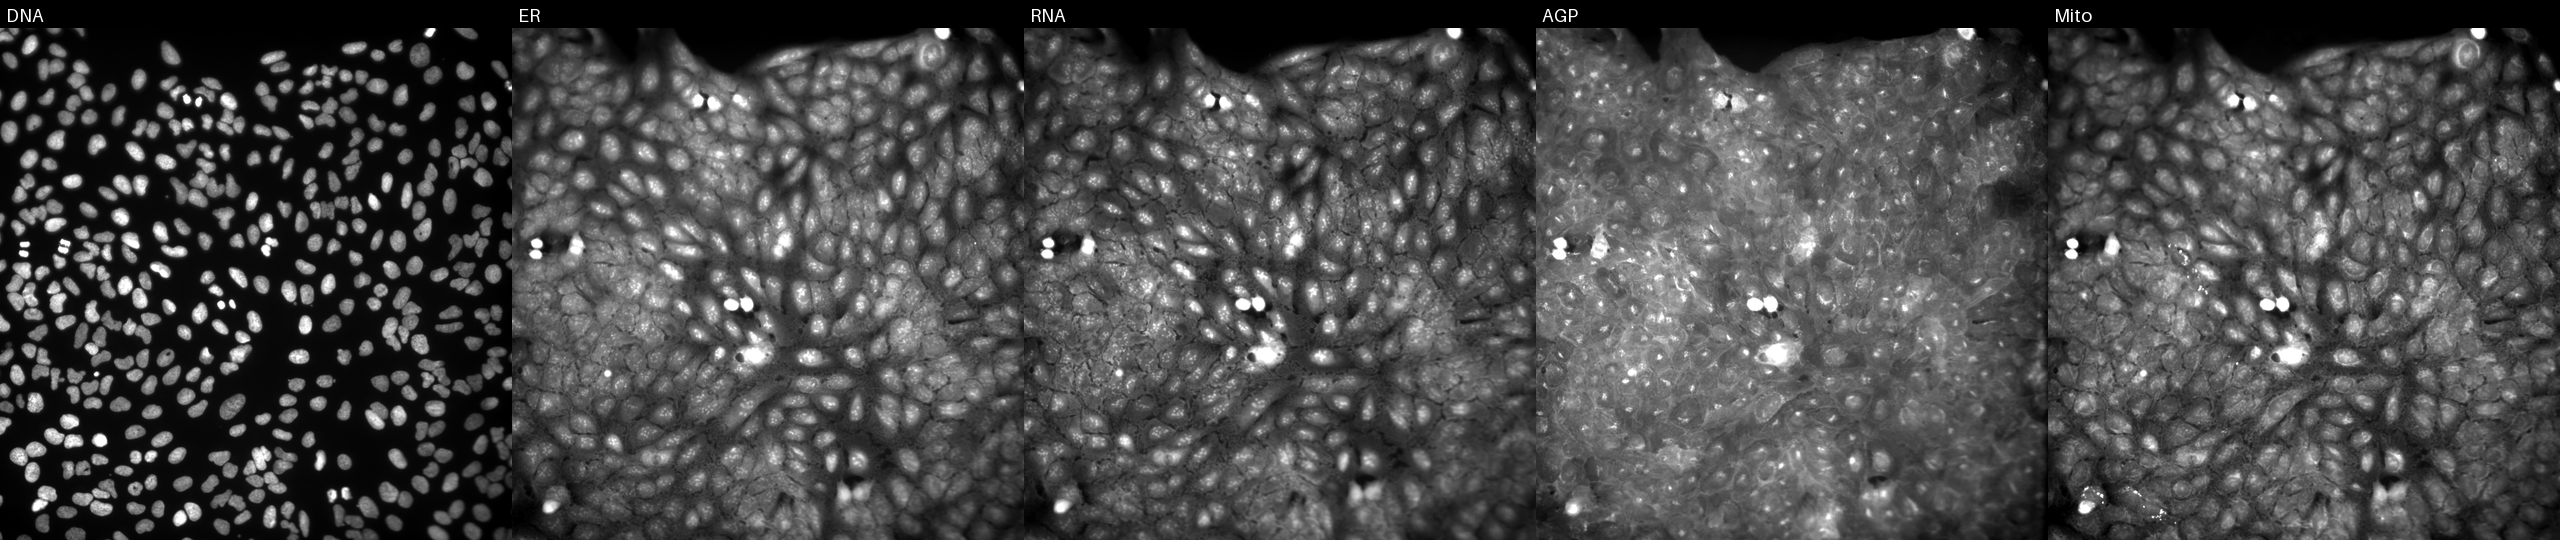
U2OS cells, Cell Painting assay, exposed to a small-molecule compound (InChIKey LCYJFNUIEHVDGR-UHFFFAOYSA-N). Channels (left→right): Hoechst 33342, concanavalin A, SYTO 14, phalloidin and WGA, MitoTracker. Each panel is percentile-stretched 16-bit fluorescence. Source 9, plate GR00003382, well AA41.